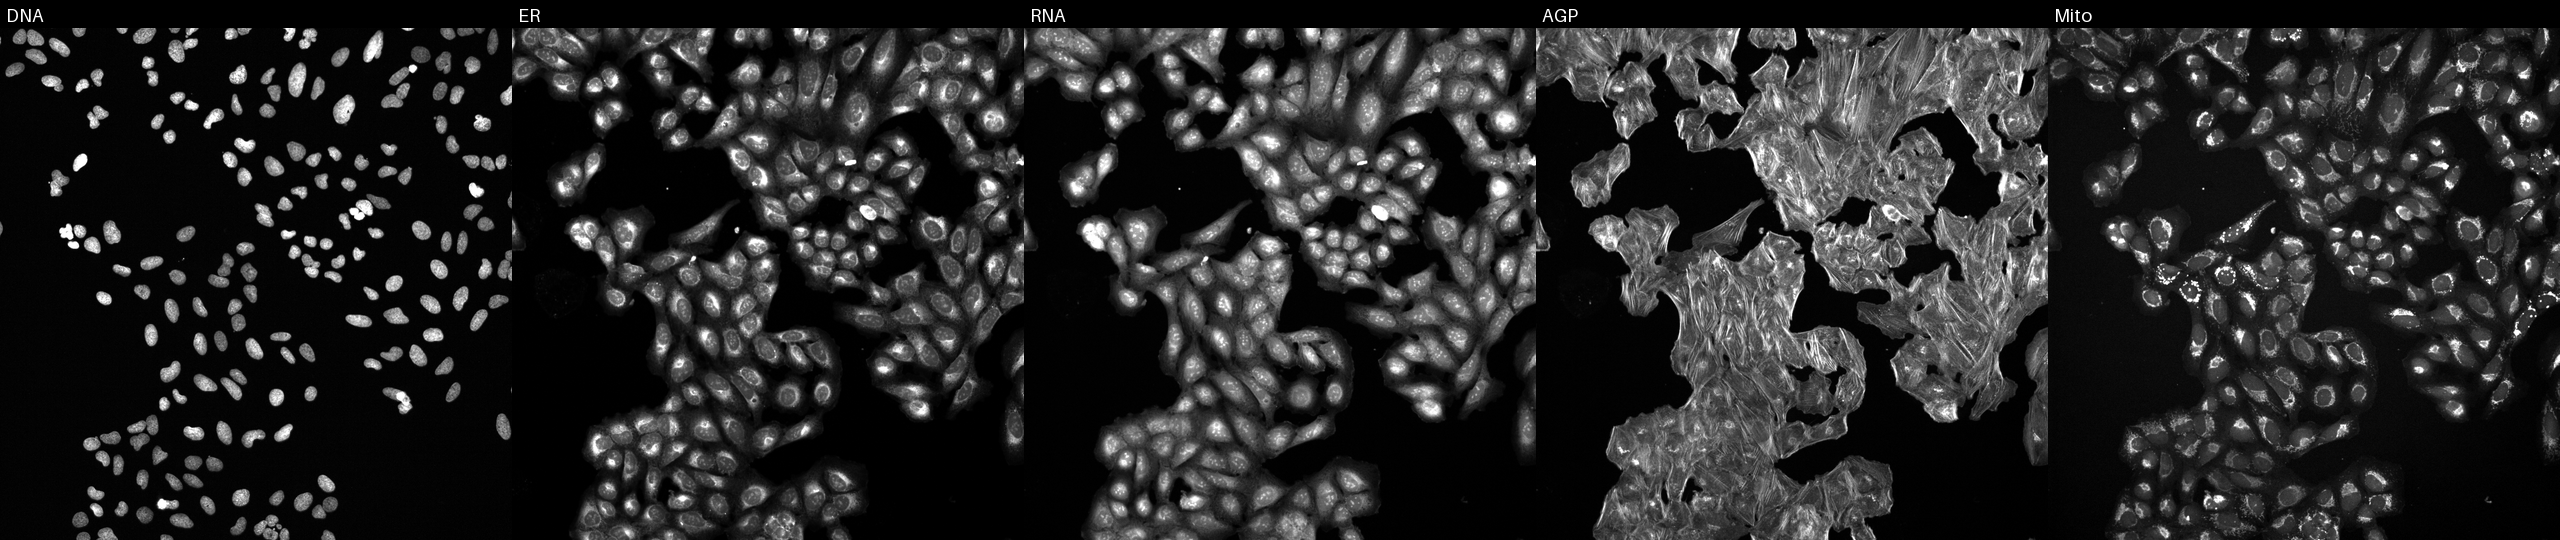
Panels show, left to right, DNA (nuclei); ER (endoplasmic reticulum); RNA (nucleoli and cytoplasmic RNA); AGP (actin cytoskeleton, Golgi, and plasma membrane); Mito (mitochondria). U2OS osteosarcoma cells exposed to the positive-control compound NVS-PAK1-1 (JUMP id JCP2022_064022). Cell Painting assay, JUMP-CP dataset.